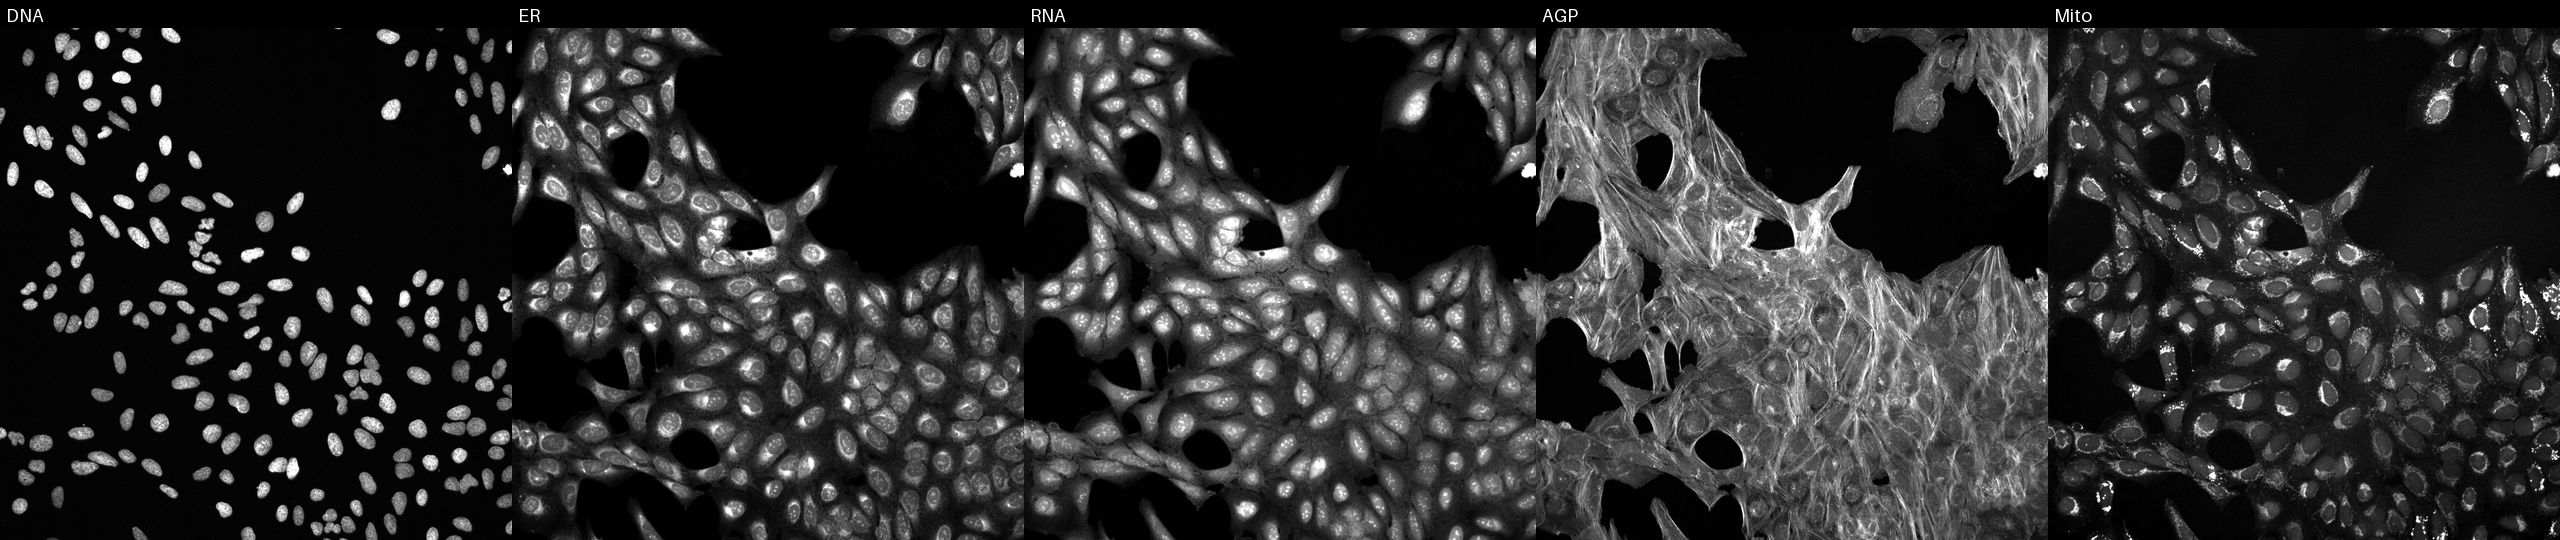
This image strip shows the five Cell Painting channels for a single field of U2OS cells treated with a small-molecule compound (InChIKey KJWGEXJCWCYEMI-UHFFFAOYSA-N). Panels show, left to right, DNA (nuclei); ER (endoplasmic reticulum); RNA (nucleoli and cytoplasmic RNA); AGP (actin cytoskeleton, Golgi, and plasma membrane); Mito (mitochondria).